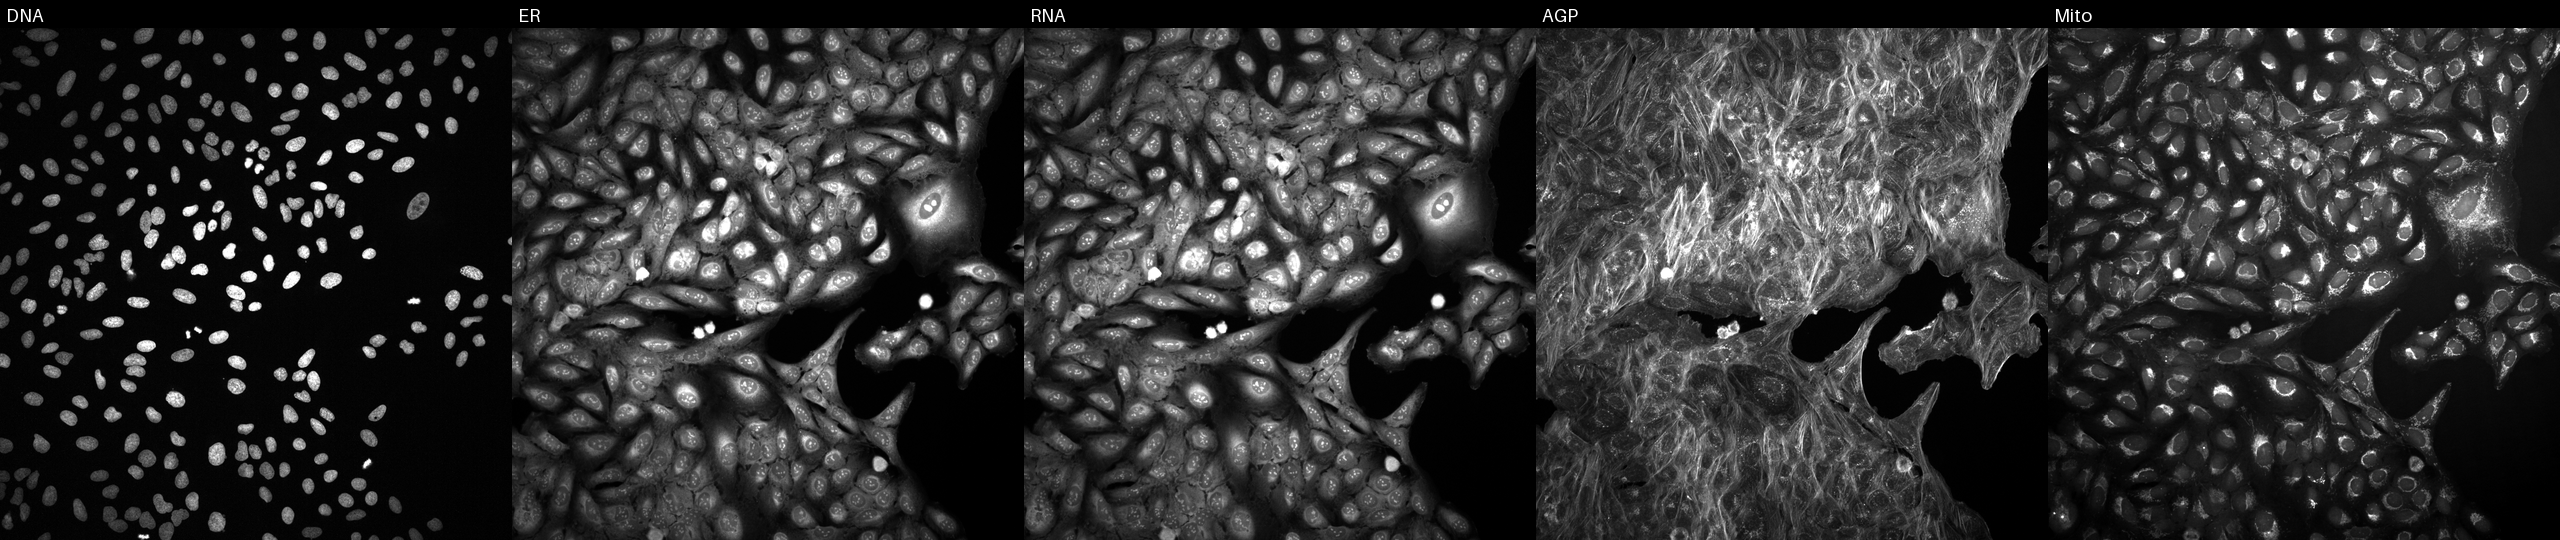
U2OS cells, Cell Painting assay, treated with DMSO vehicle only (negative control). From left to right: DNA, ER, RNA, AGP, and Mito. Each panel is percentile-stretched 16-bit fluorescence. Source 2, plate 1053597936, well H17.